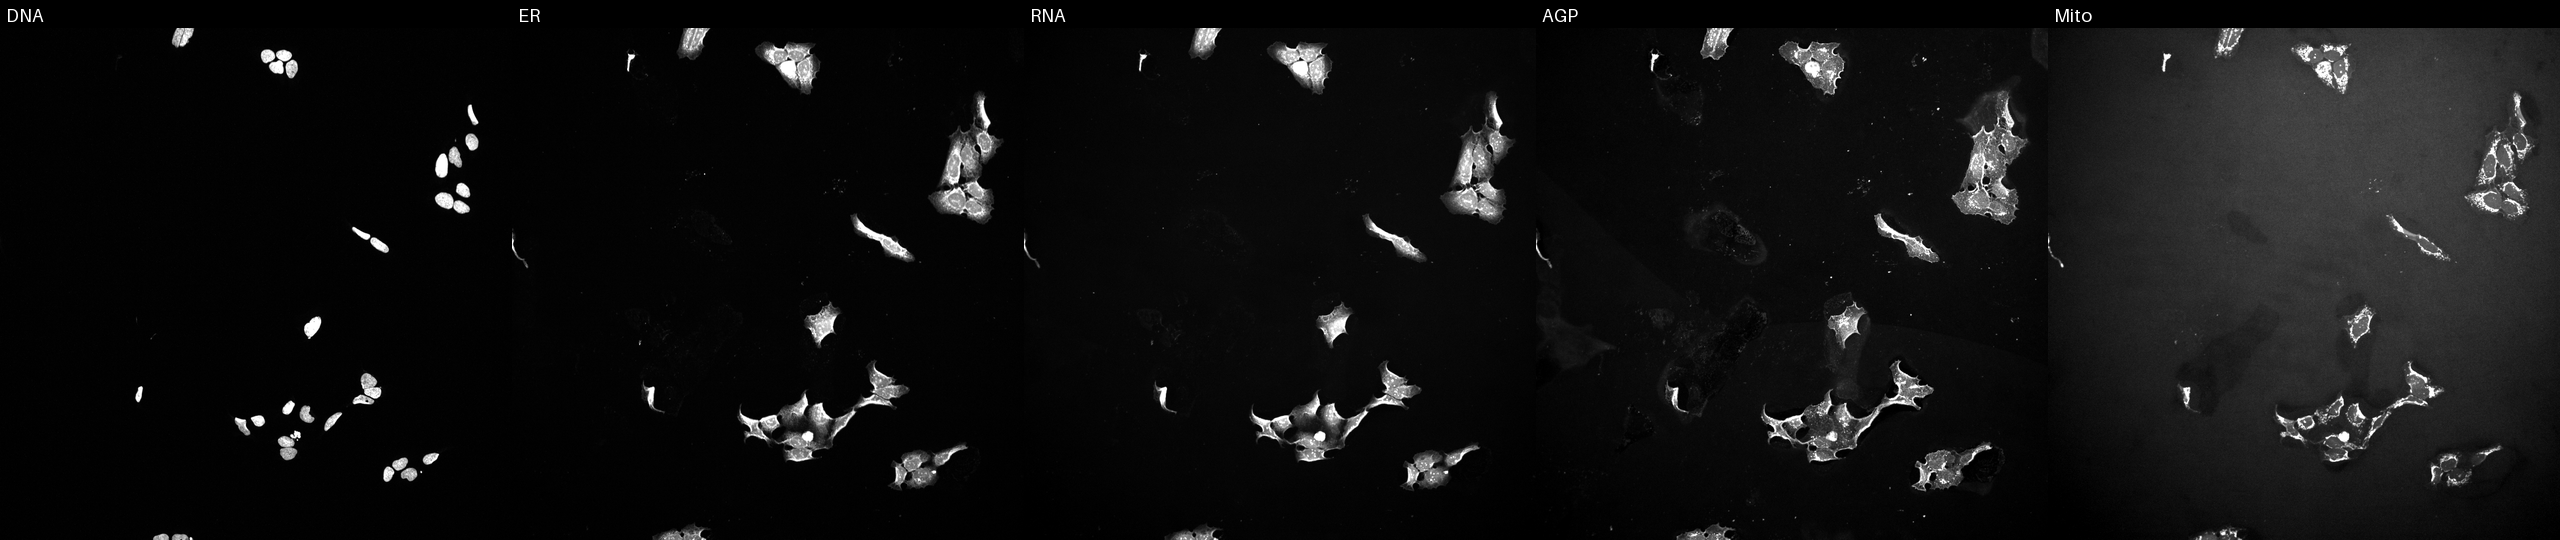
JUMP Cell Painting — TARGET2 plate. U2OS cells exposed to a small-molecule compound (JUMP id JCP2022_061654). Channels (left→right): DNA (nuclei); ER (endoplasmic reticulum); RNA (nucleoli and cytoplasmic RNA); AGP (actin cytoskeleton, Golgi, and plasma membrane); Mito (mitochondria). Source 10, plate Dest210803-153958, well B02.